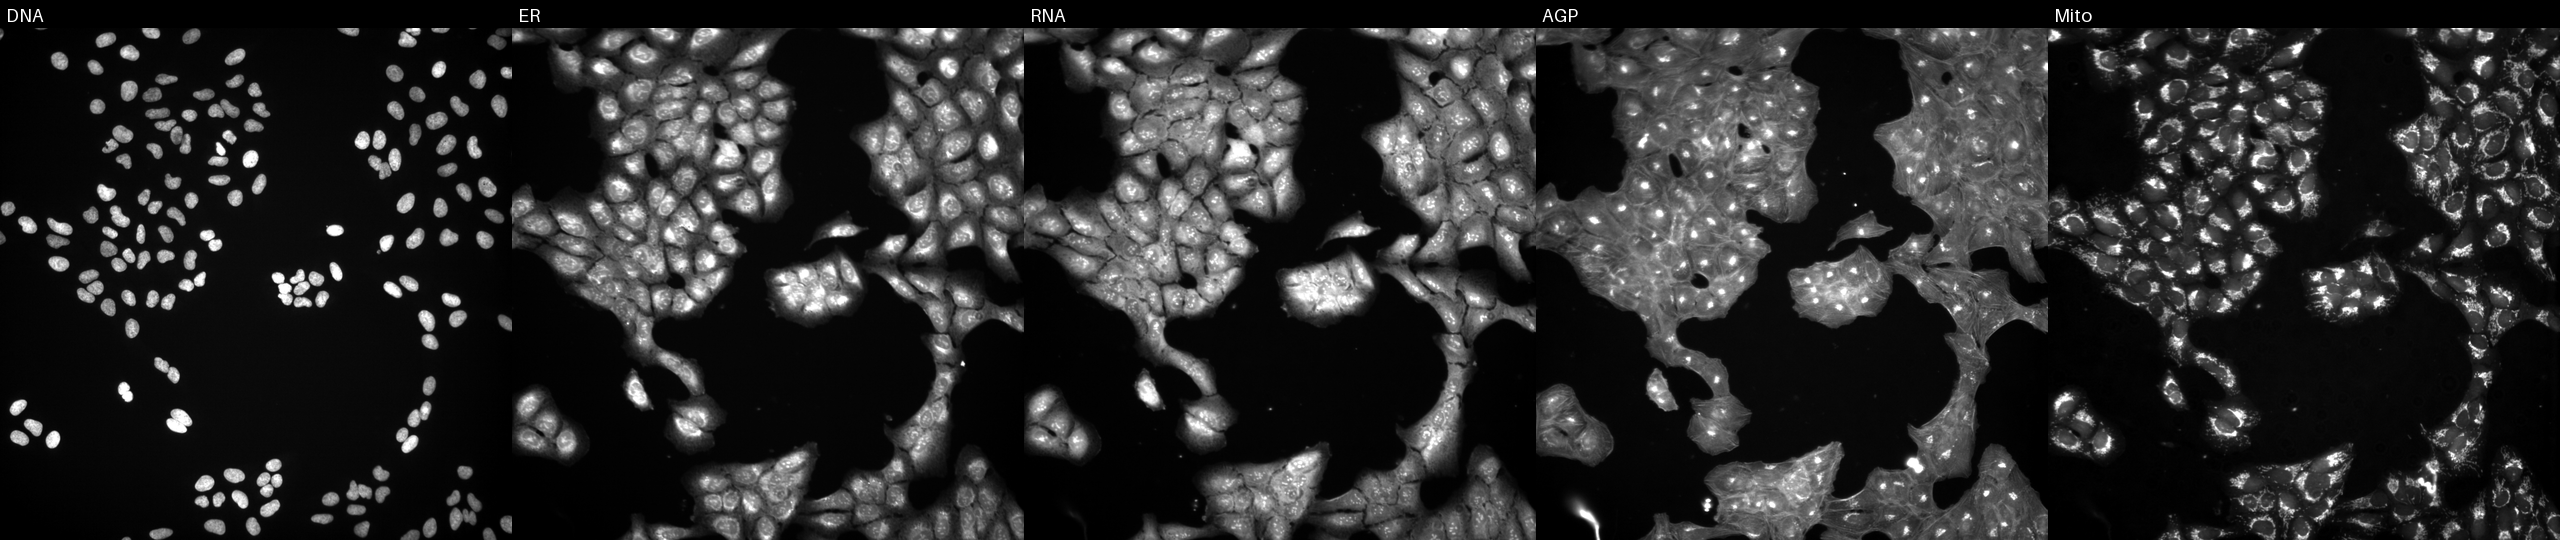
U2OS cells, Cell Painting assay, exposed to a small-molecule compound (InChIKey MTNHOOCTRPTNDW-UHFFFAOYSA-N) (JUMP id JCP2022_056429). Channels (left→right): Hoechst 33342, concanavalin A, SYTO 14, phalloidin and WGA, MitoTracker. Each panel is percentile-stretched 16-bit fluorescence.